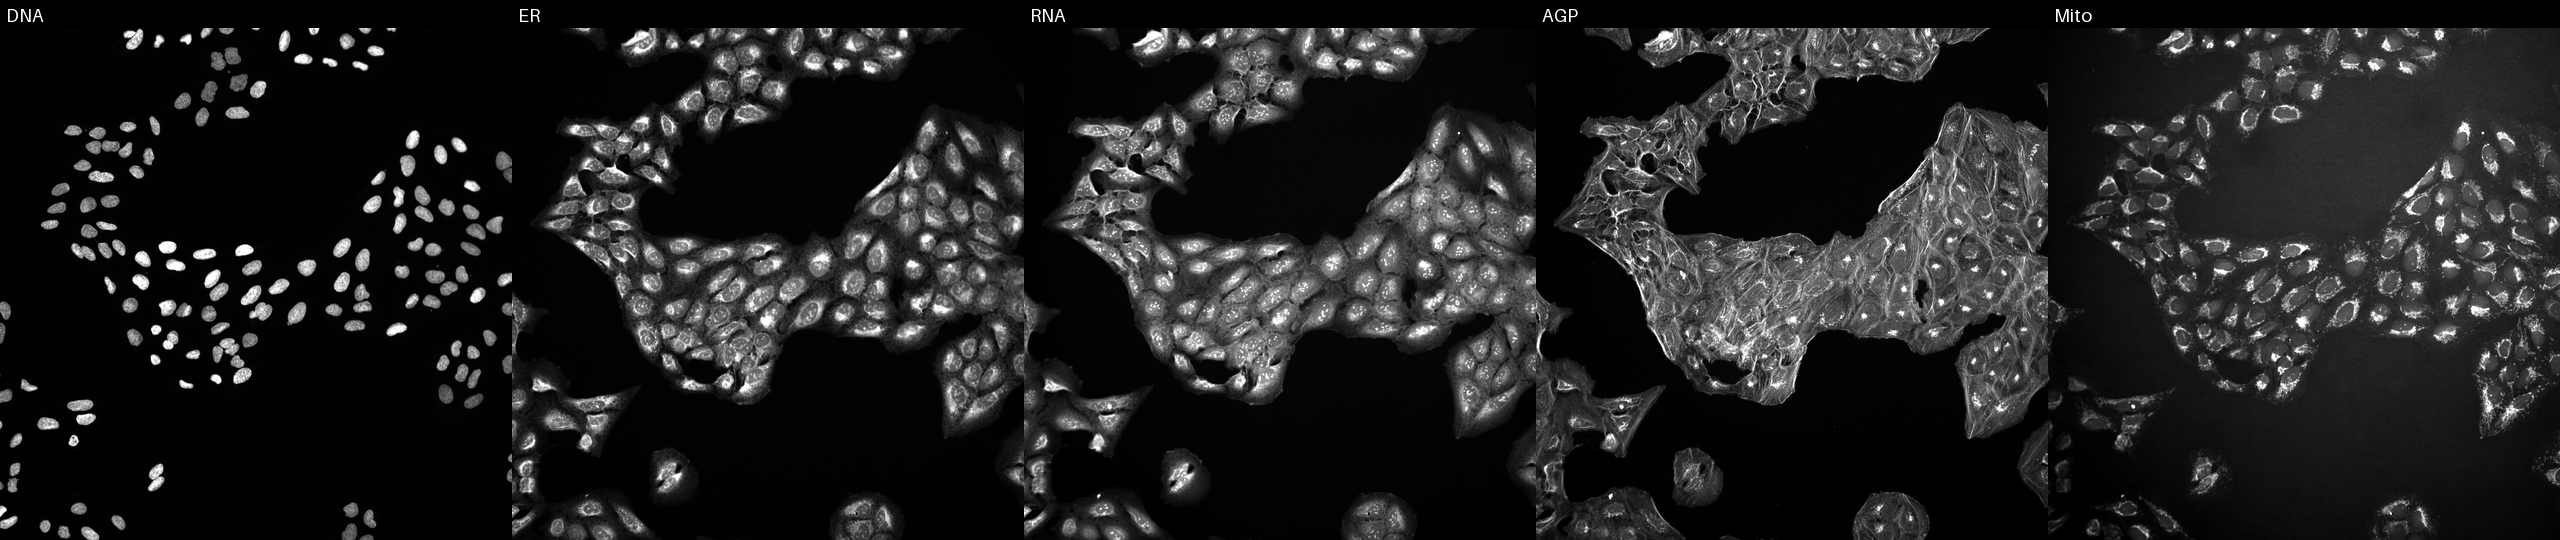
High-content fluorescence microscopy (Cell Painting). Cell line: U2OS. Perturbation: in an empty control well (no perturbation). From left to right: DNA (nuclei); ER (endoplasmic reticulum); RNA (nucleoli and cytoplasmic RNA); AGP (actin cytoskeleton, Golgi, and plasma membrane); Mito (mitochondria).